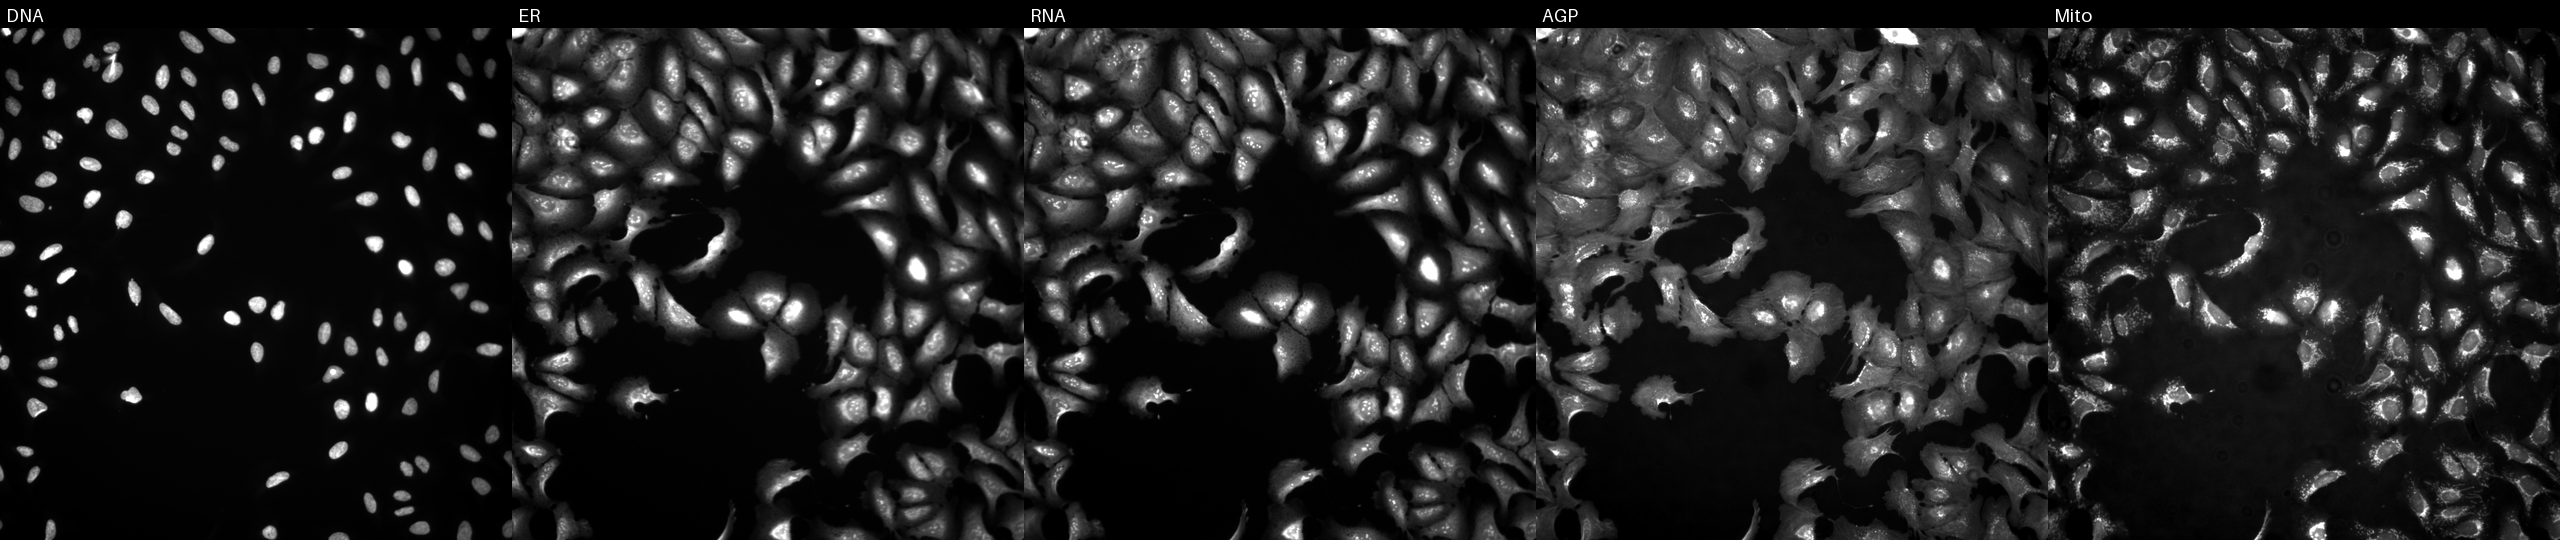
High-content fluorescence microscopy (Cell Painting). Cell line: U2OS. Perturbation: with TSC22D4 overexpressed (ORF). Panels show, left to right, Hoechst 33342, concanavalin A, SYTO 14, phalloidin and WGA, MitoTracker.